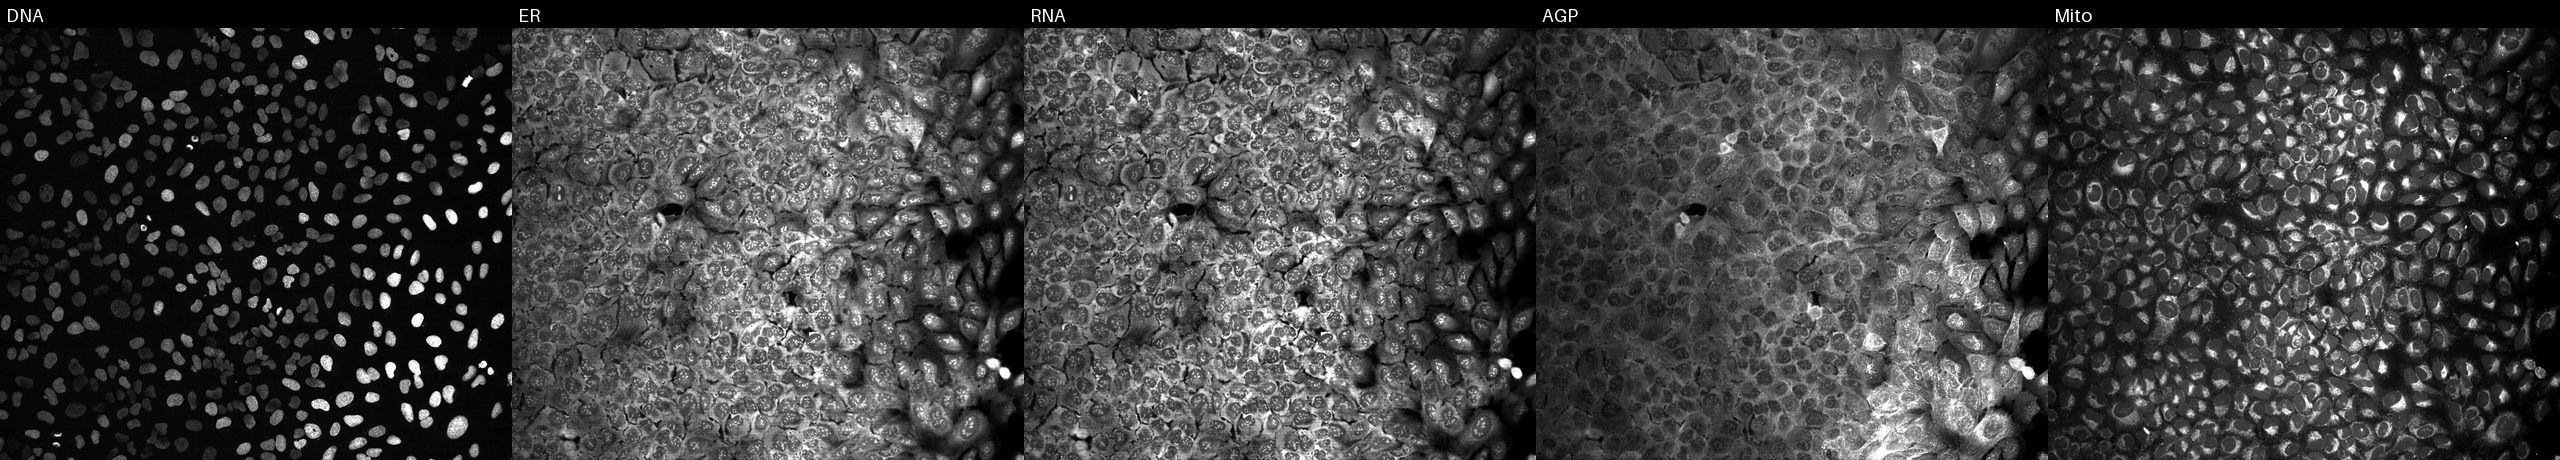
U2OS cells, Cell Painting assay, following CRISPR knockout of IL22RA2. Channels (left→right): Hoechst 33342, concanavalin A, SYTO 14, phalloidin and WGA, MitoTracker. Each panel is percentile-stretched 16-bit fluorescence.